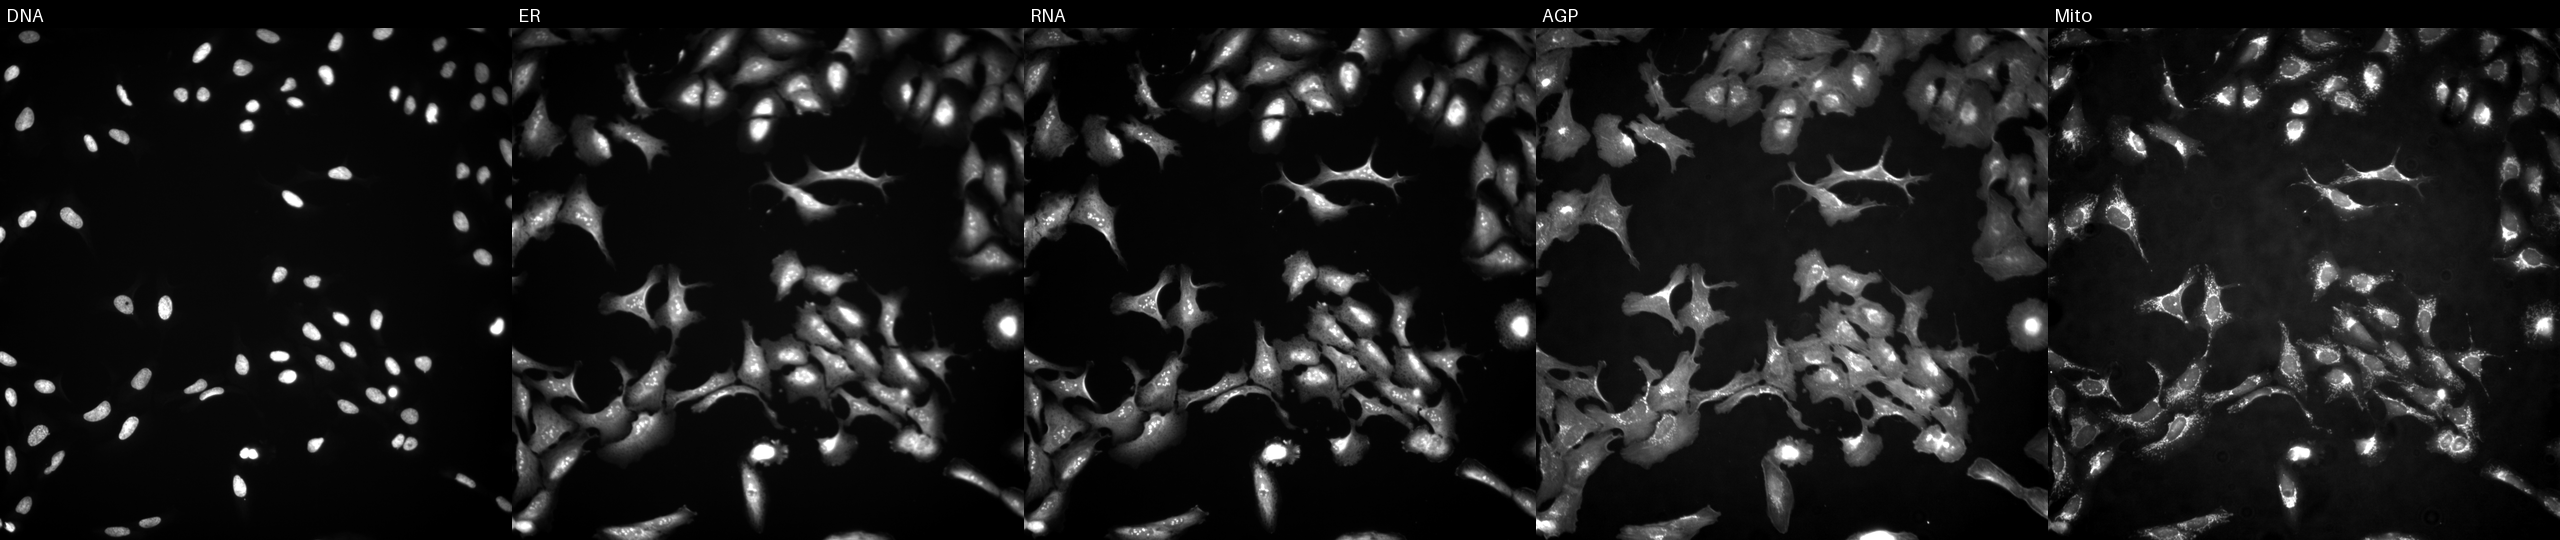
U2OS cells, Cell Painting assay, transduced with an ORF construct for ZNF555. The five panels, left to right, show Hoechst 33342, concanavalin A, SYTO 14, phalloidin and WGA, MitoTracker. Each panel is percentile-stretched 16-bit fluorescence.